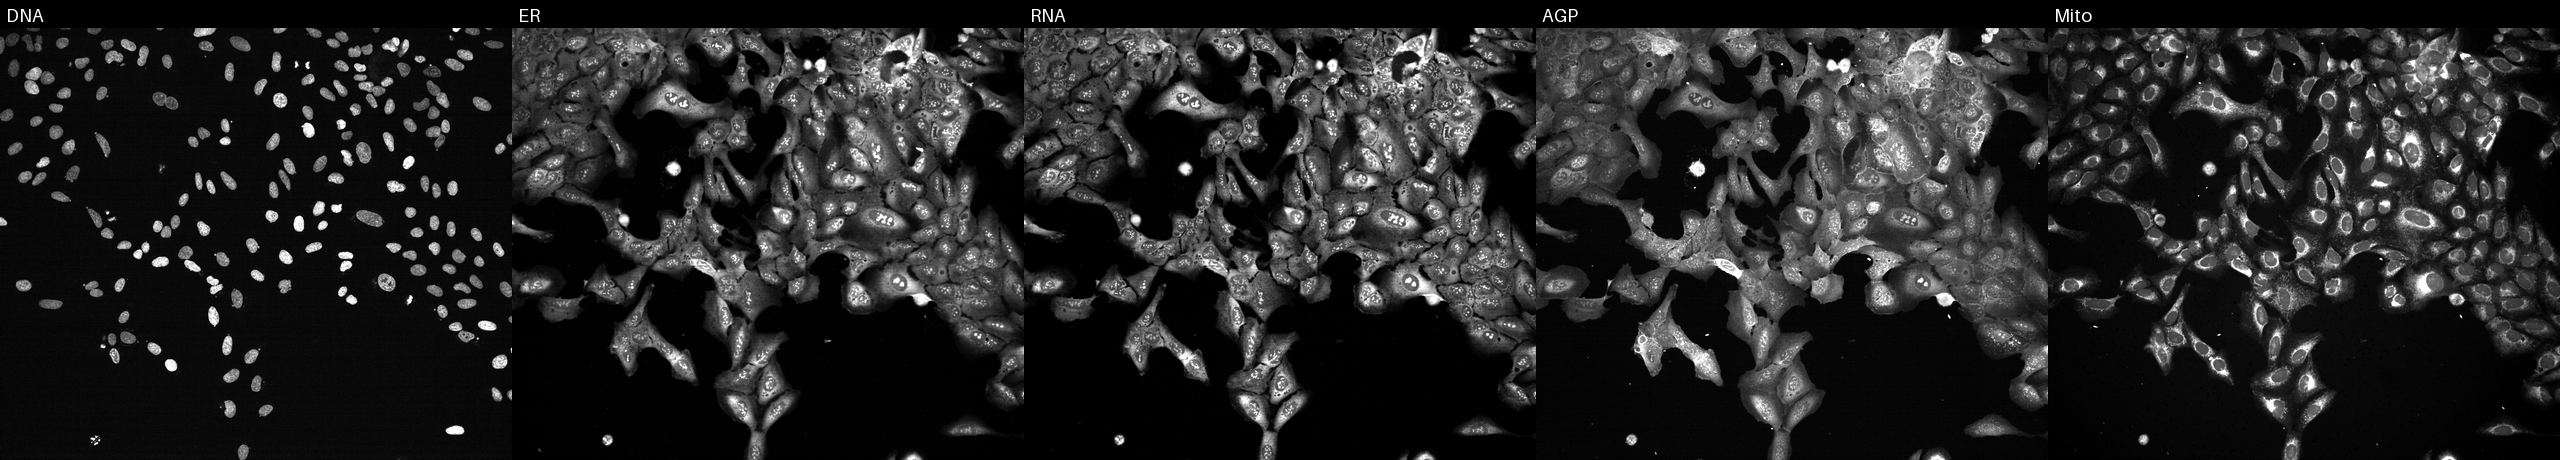
Five-channel Cell Painting image of U2OS cells following CRISPR knockout of EDAR. Panels show, left to right, Hoechst 33342, concanavalin A, SYTO 14, phalloidin and WGA, MitoTracker.